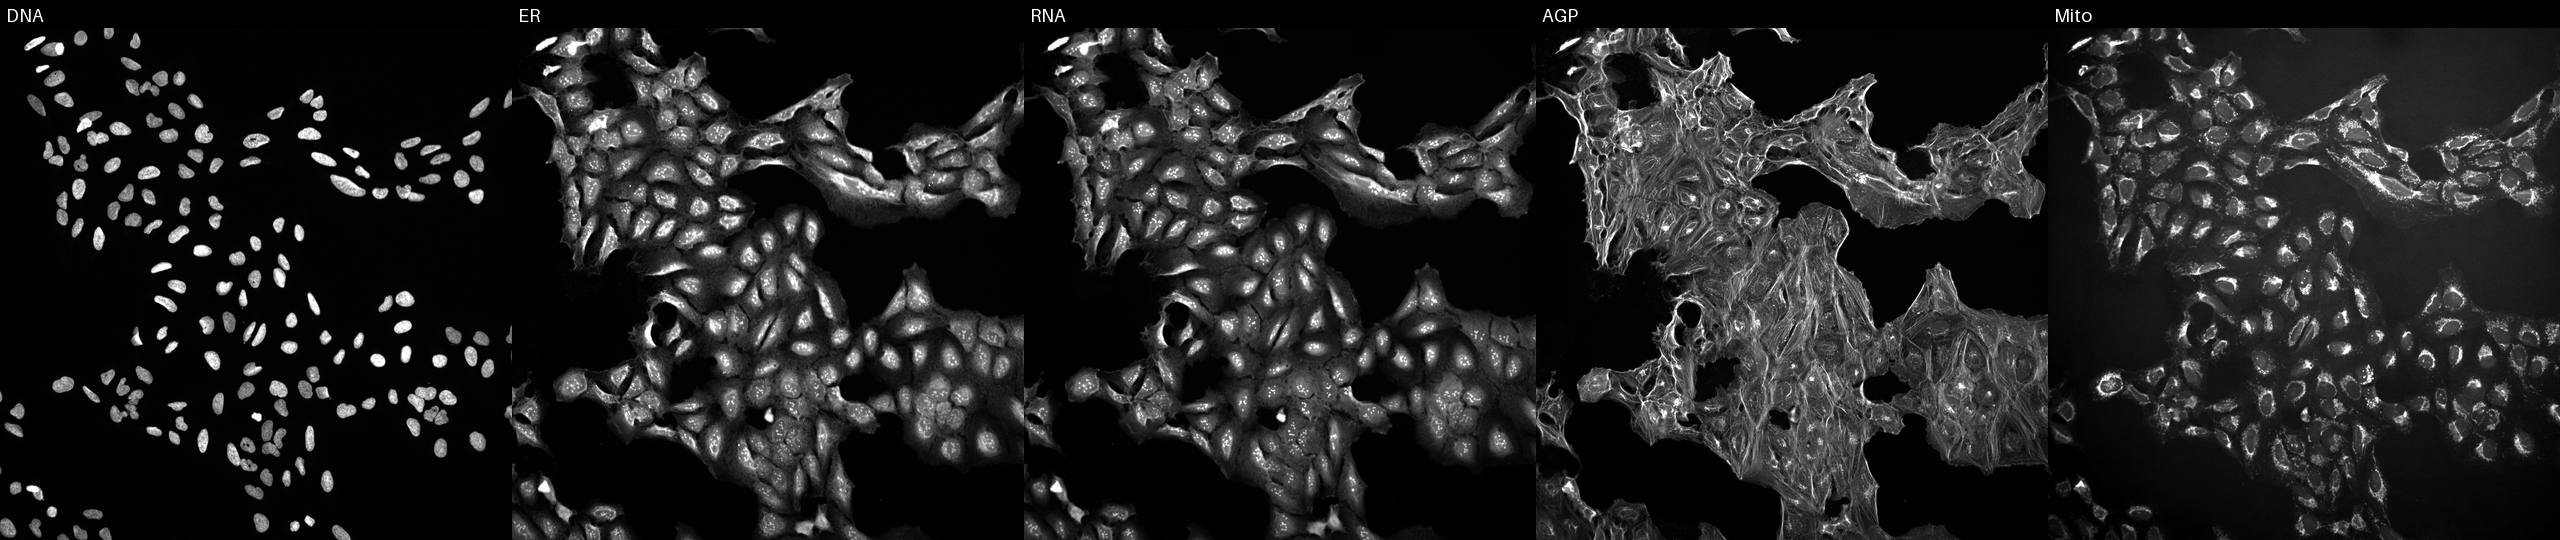
High-content fluorescence microscopy (Cell Painting). Cell line: U2OS. Perturbation: exposed to the positive-control compound quinidine (JUMP id JCP2022_050797). Panels show, left to right, DNA (nuclei); ER (endoplasmic reticulum); RNA (nucleoli and cytoplasmic RNA); AGP (actin cytoskeleton, Golgi, and plasma membrane); Mito (mitochondria). Source 10, plate Dest210726-160150, well H12.